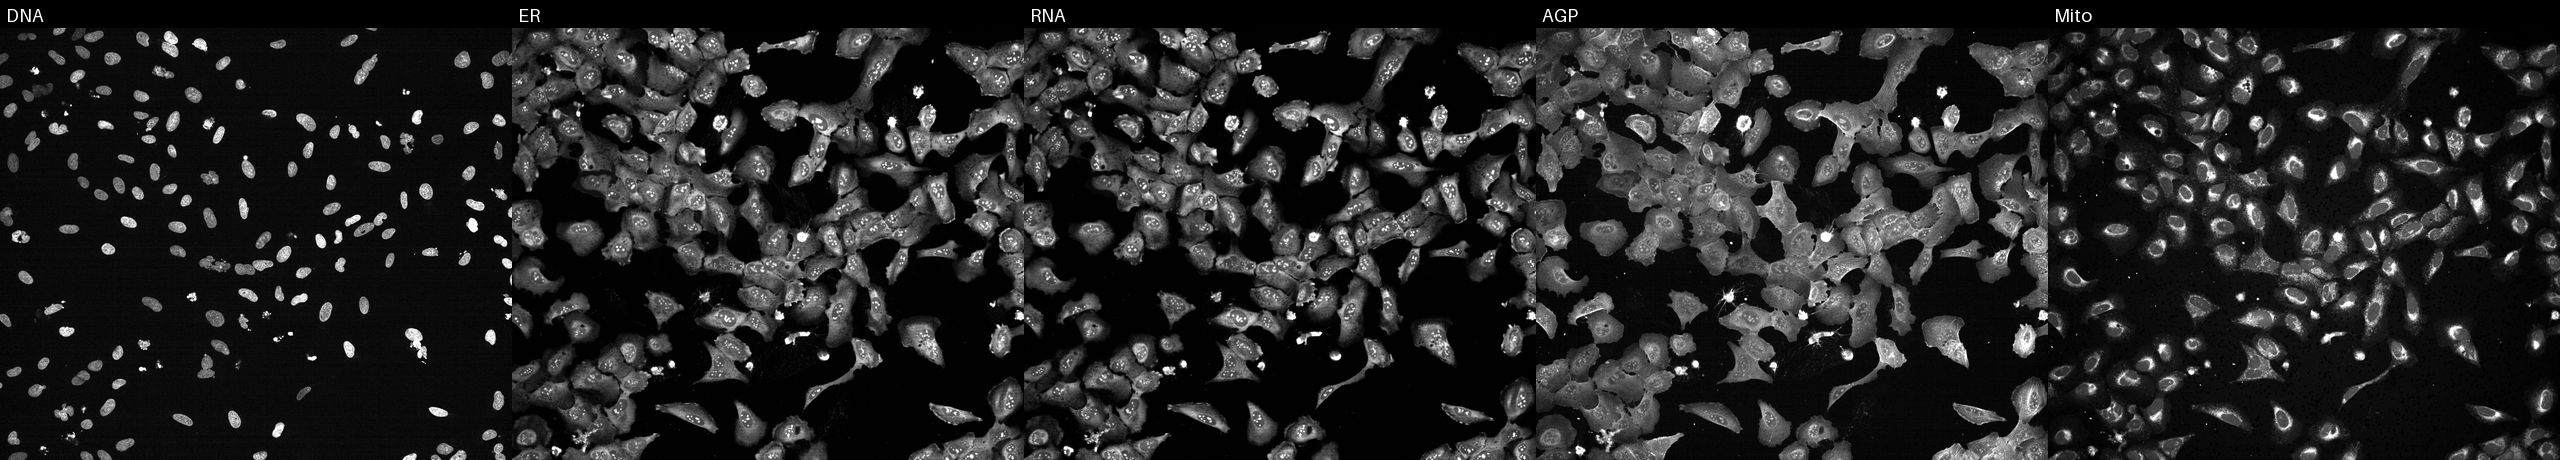
Channels (left→right): DNA (nuclei); ER (endoplasmic reticulum); RNA (nucleoli and cytoplasmic RNA); AGP (actin cytoskeleton, Golgi, and plasma membrane); Mito (mitochondria). U2OS osteosarcoma cells exposed to the positive-control compound TC-S-7004. Cell Painting assay, JUMP-CP dataset. Source 13, plate CP-CC9-R2-02, well H01.